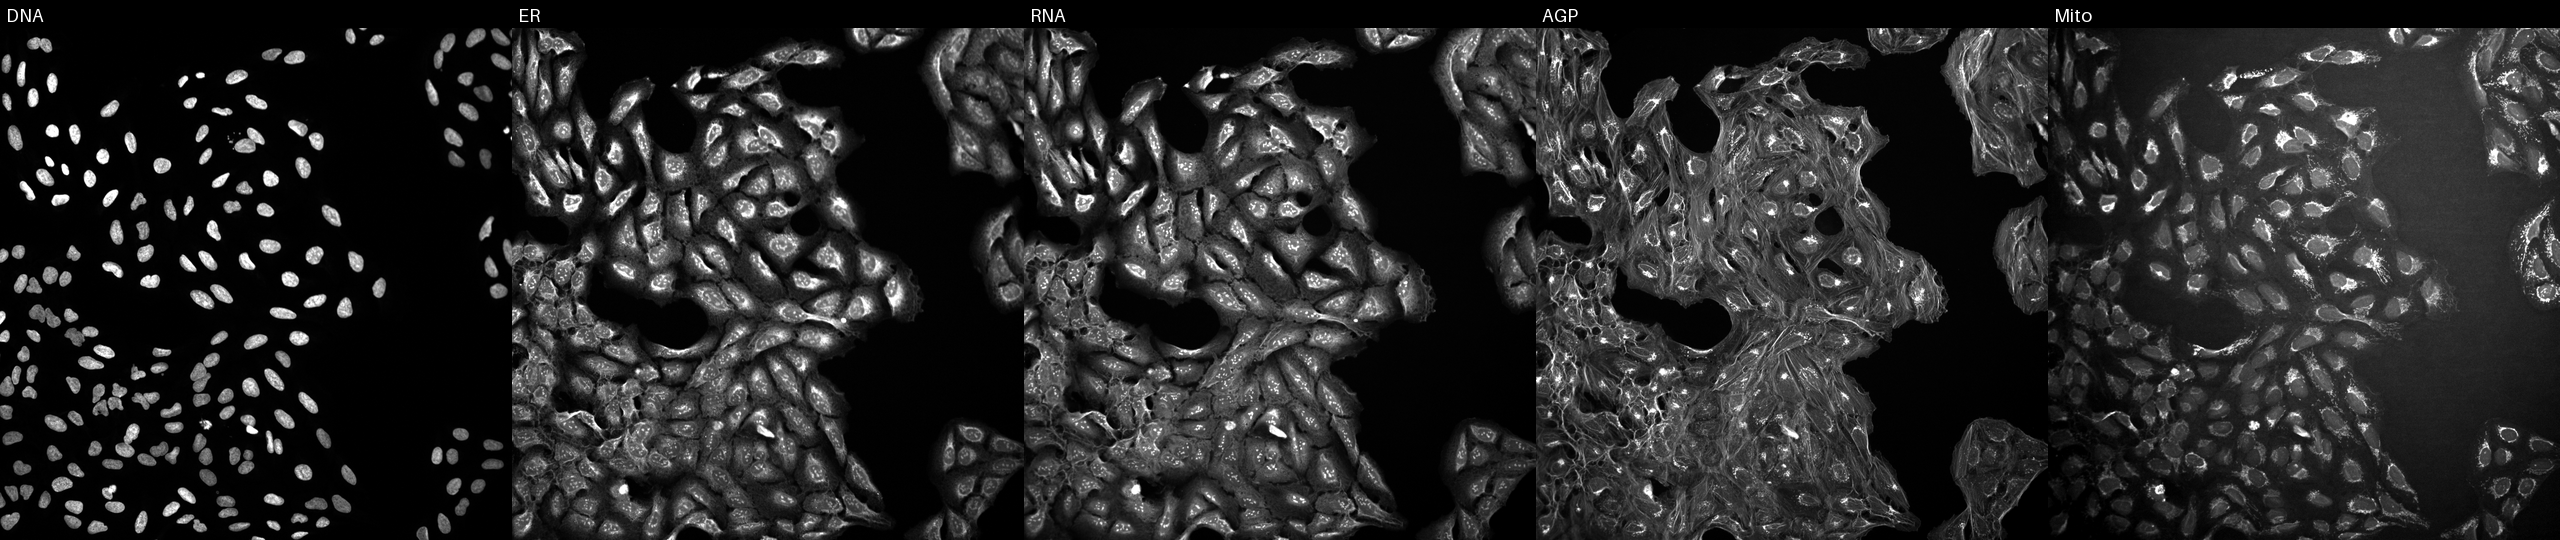
High-content fluorescence microscopy (Cell Painting). Cell line: U2OS. Perturbation: treated with a small-molecule compound [SMILES: O=C(C1CC=CCC1)N1CC(N=c2cccn[nH]2)C1]. Channels (left→right): DNA (nuclei); ER (endoplasmic reticulum); RNA (nucleoli and cytoplasmic RNA); AGP (actin cytoskeleton, Golgi, and plasma membrane); Mito (mitochondria).